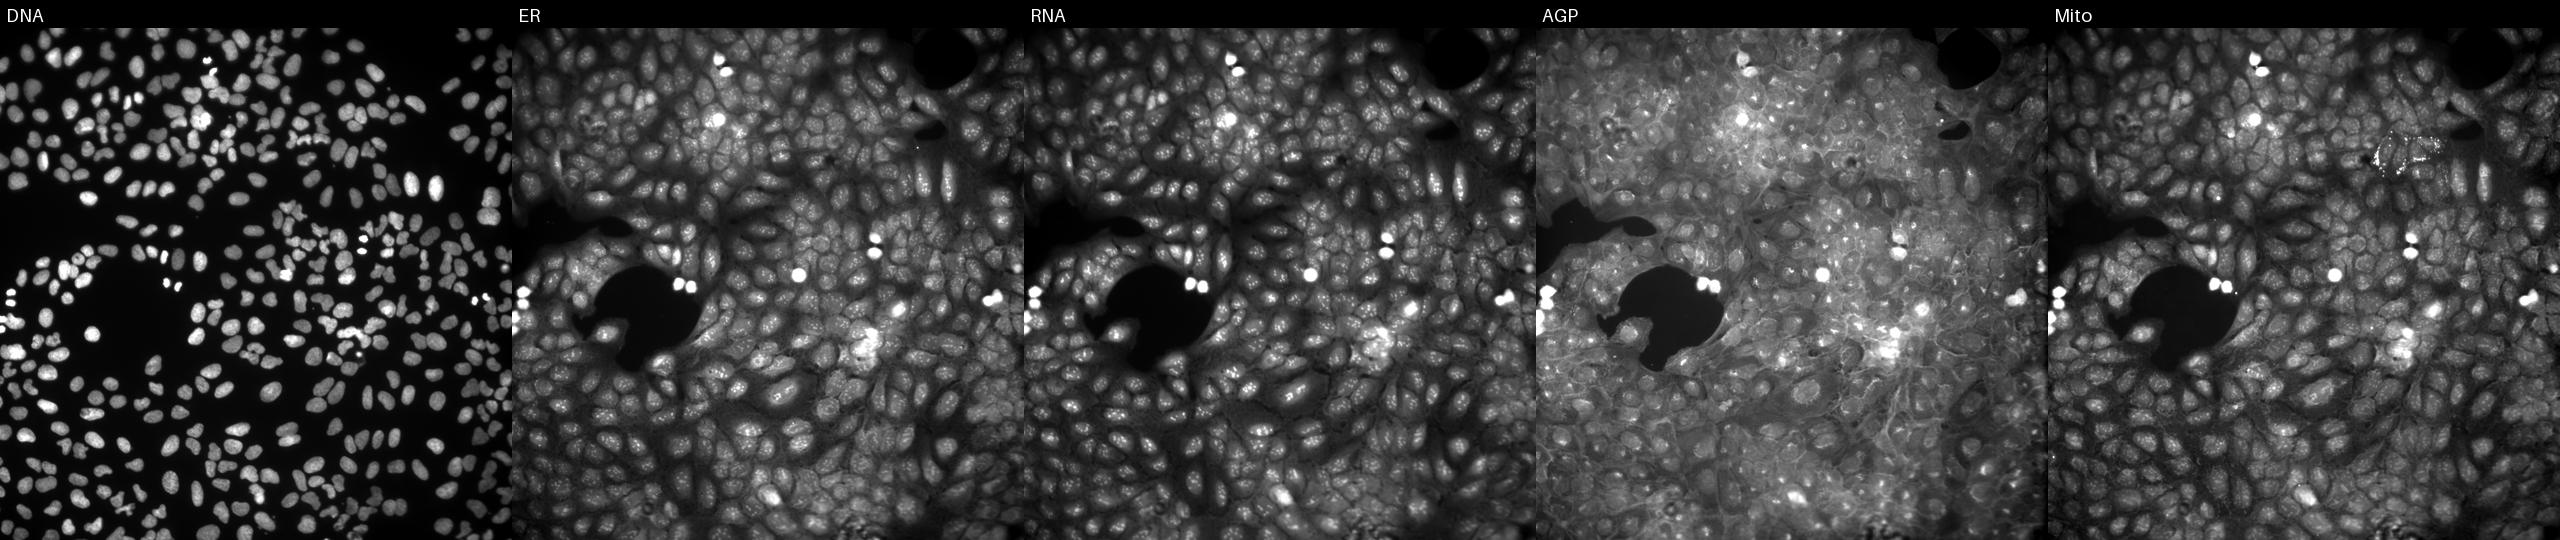
This image strip shows the five Cell Painting channels for a single field of U2OS cells perturbed with a small-molecule compound (InChIKey CPHJFOQNOWEJIZ-UHFFFAOYSA-N) (JUMP id JCP2022_012616). Channels (left→right): DNA (nuclei); ER (endoplasmic reticulum); RNA (nucleoli and cytoplasmic RNA); AGP (actin cytoskeleton, Golgi, and plasma membrane); Mito (mitochondria).